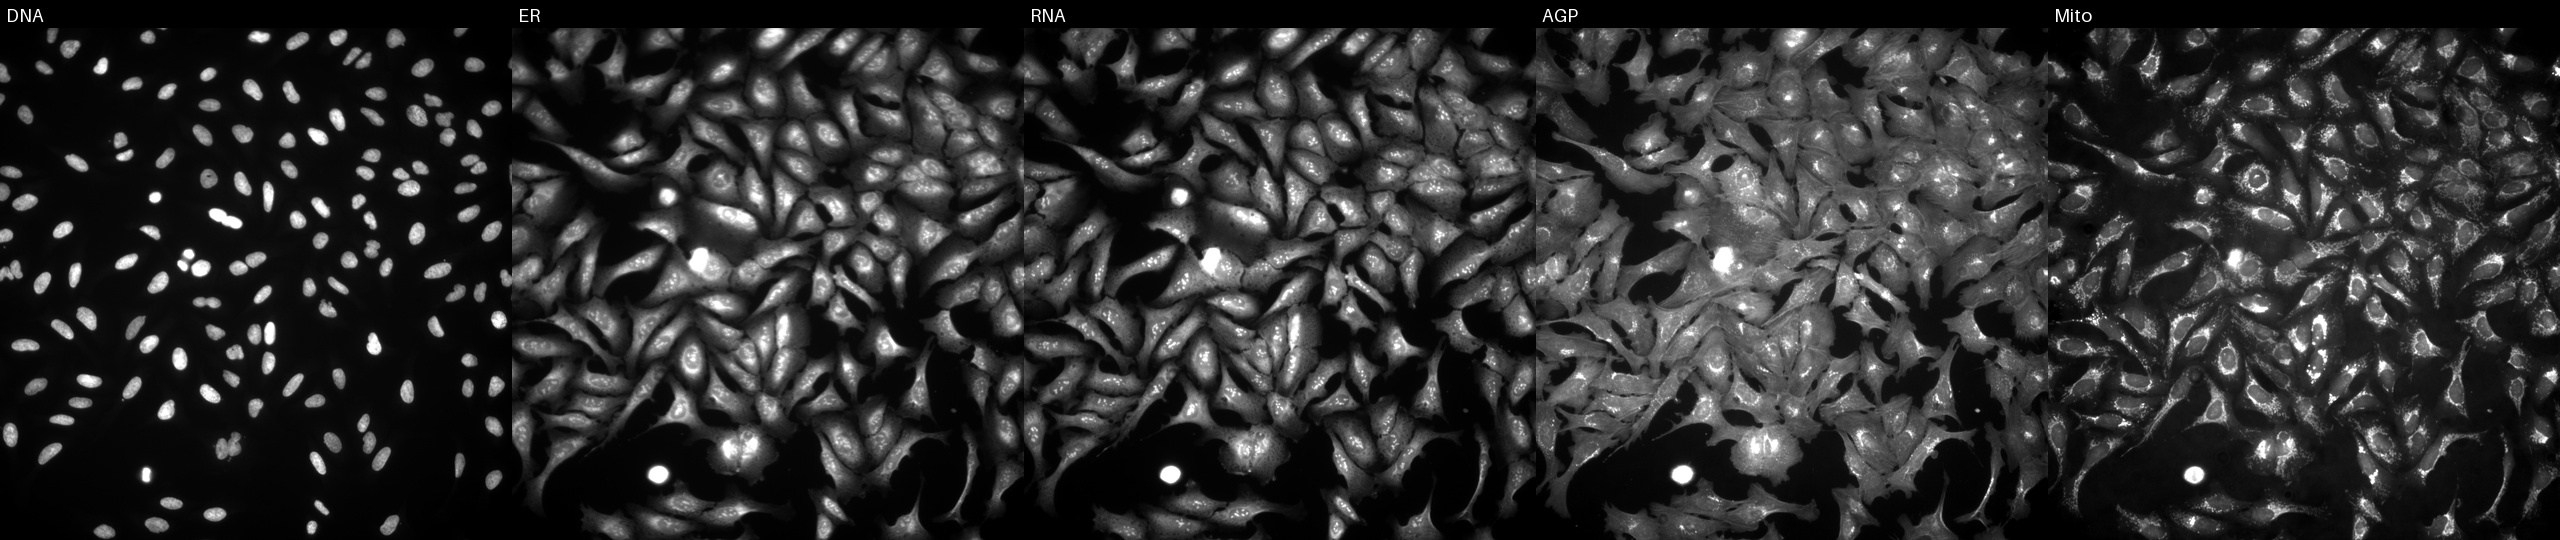
JUMP Cell Painting — ORF plate. U2OS cells transduced with an ORF construct for SSTR2. The five panels, left to right, show DNA (nuclei); ER (endoplasmic reticulum); RNA (nucleoli and cytoplasmic RNA); AGP (actin cytoskeleton, Golgi, and plasma membrane); Mito (mitochondria).